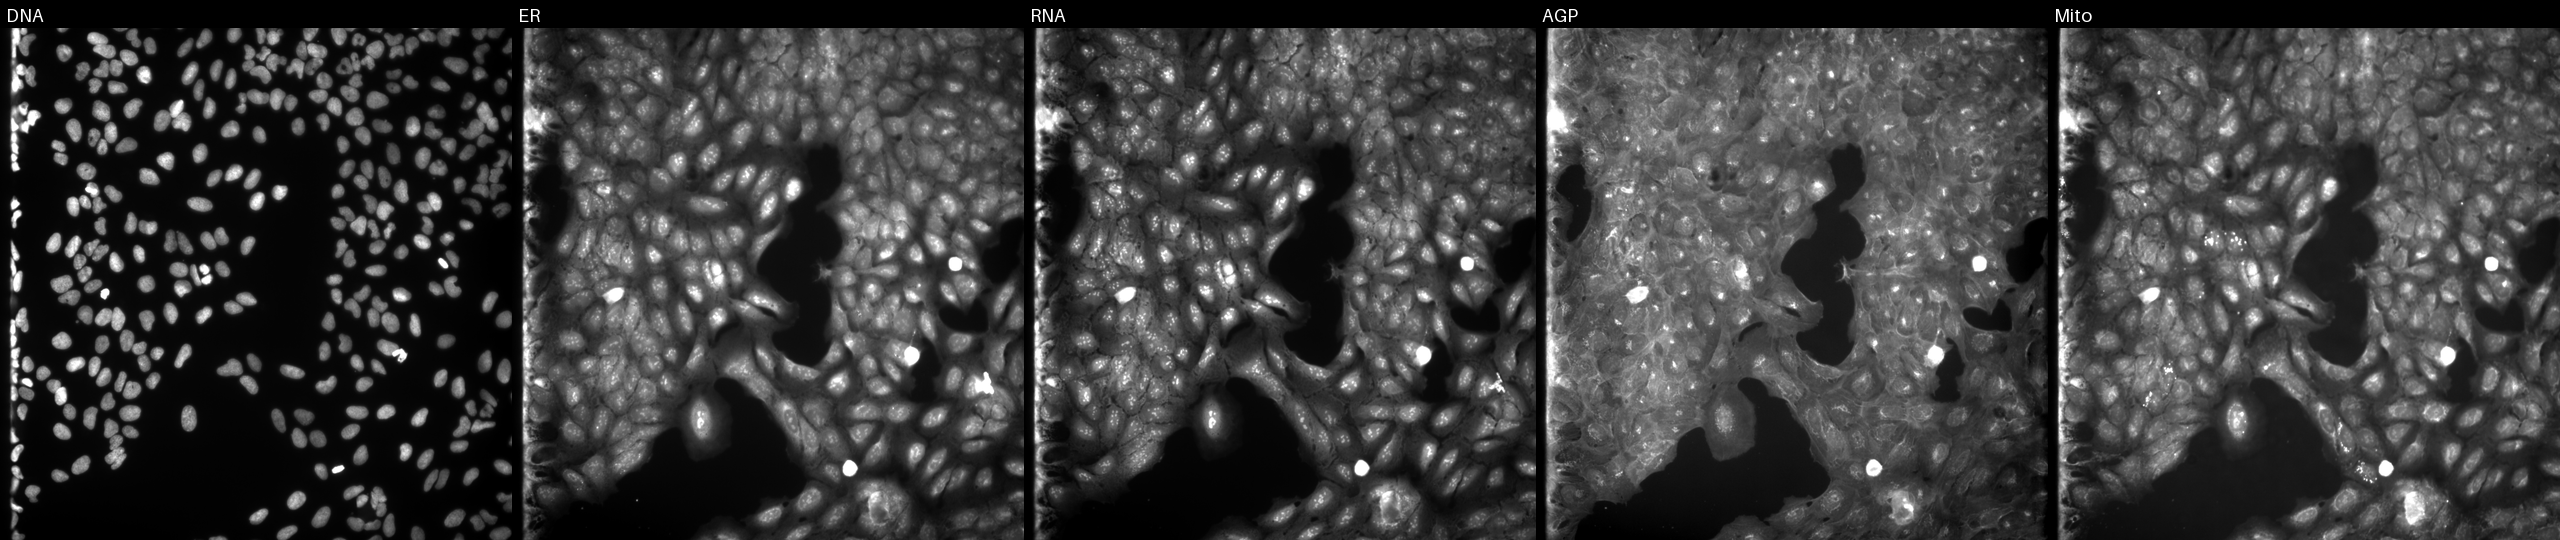
U2OS cells, Cell Painting assay, perturbed with a small-molecule compound (InChIKey UDCSIAXYLDOLRQ-UHFFFAOYSA-N). The five panels, left to right, show DNA, ER, RNA, AGP, and Mito. Each panel is percentile-stretched 16-bit fluorescence. Source 9, plate GR00003382, well I14.